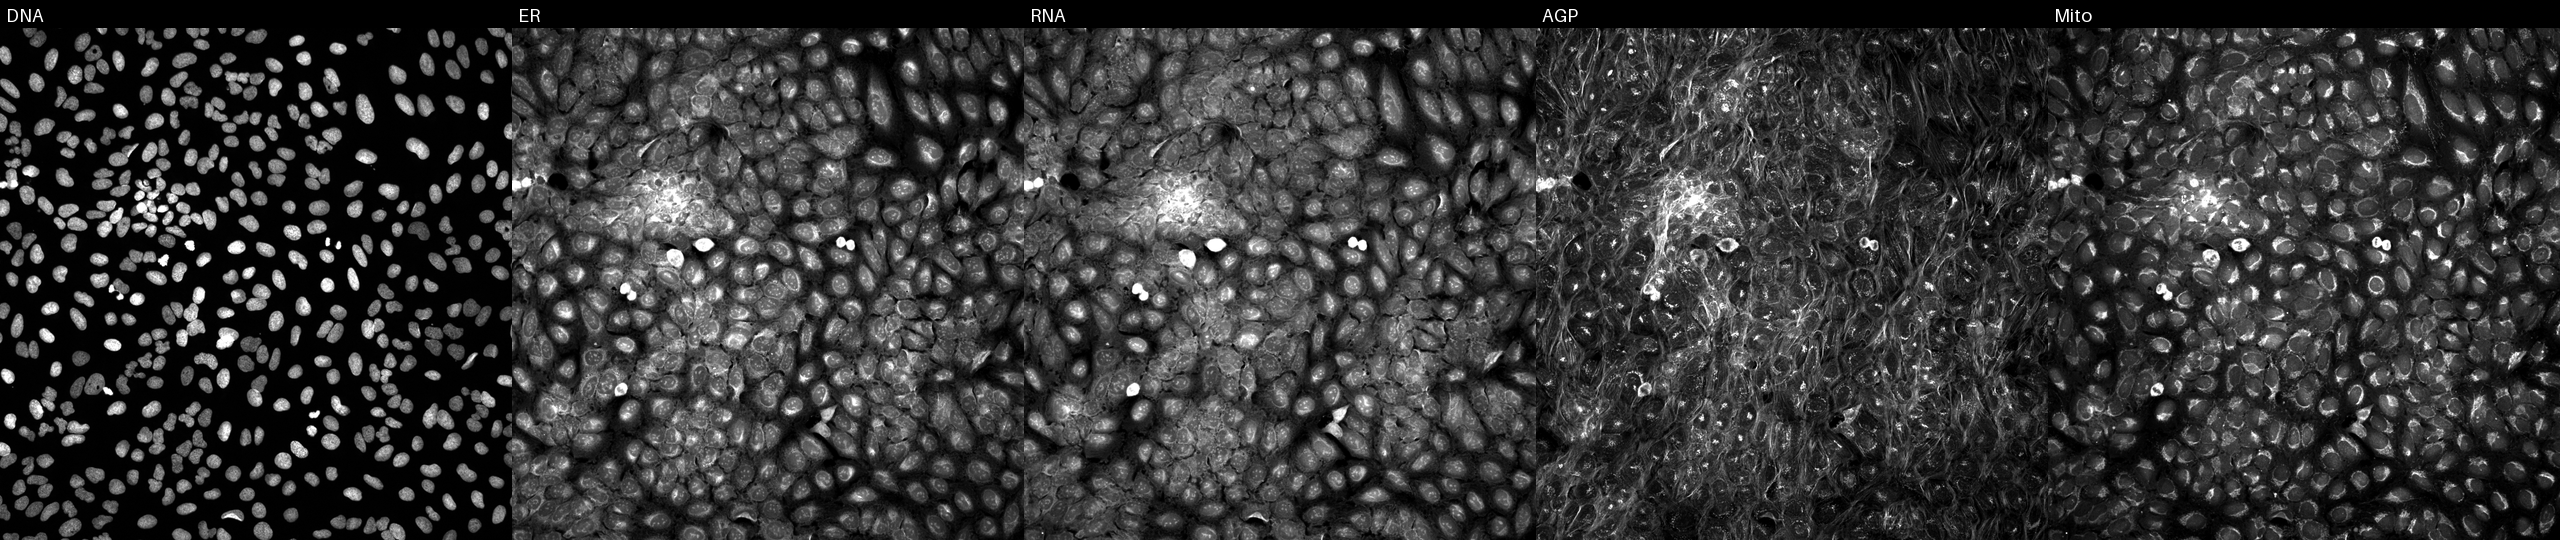
High-content fluorescence microscopy (Cell Painting). Cell line: U2OS. Perturbation: treated with DMSO vehicle only (negative control) (JUMP id JCP2022_033924). From left to right: DNA, ER, RNA, AGP, and Mito.